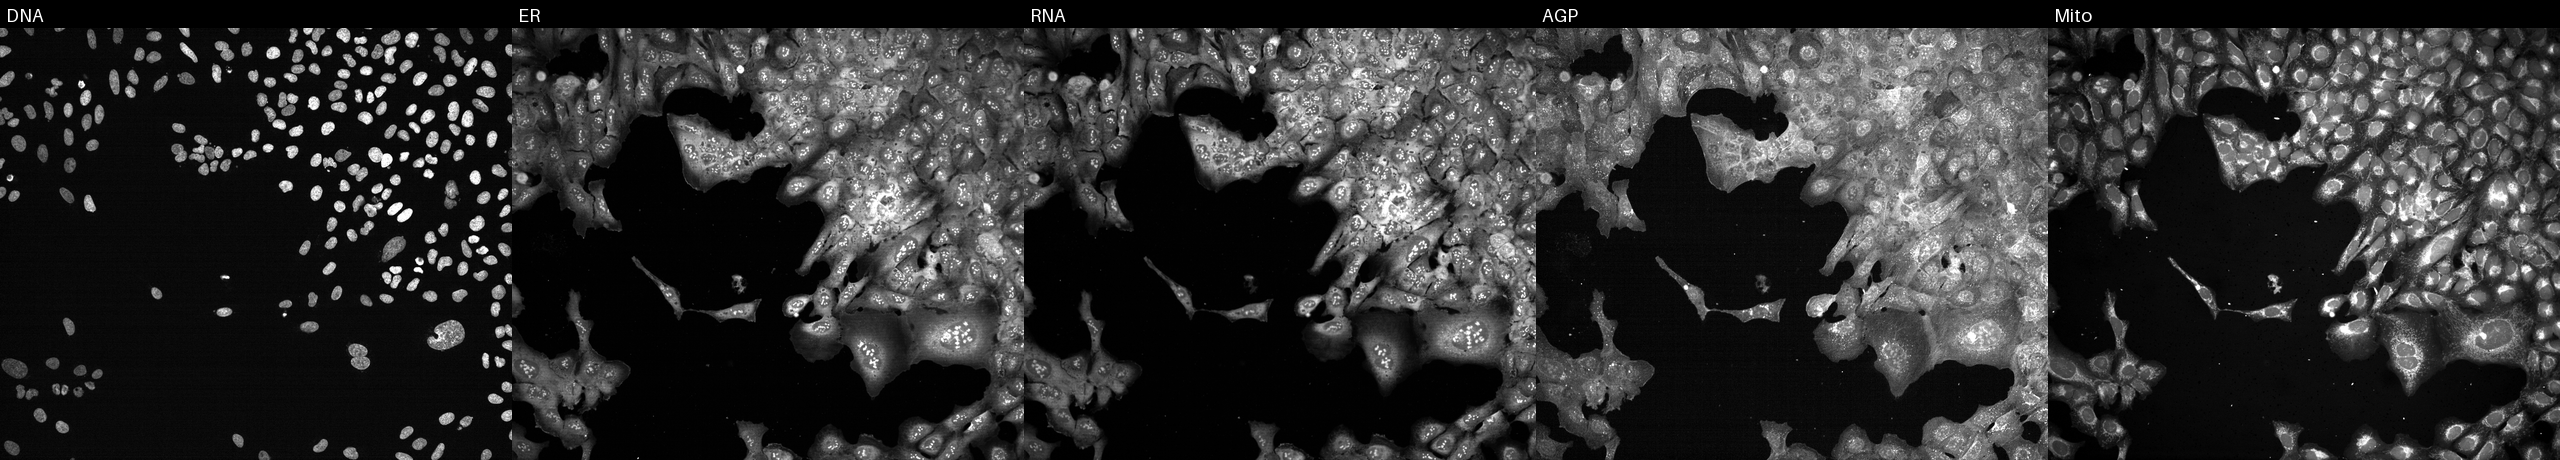
Five-channel Cell Painting image of U2OS cells following CRISPR knockout of GNAZ. The five panels, left to right, show DNA (nuclei); ER (endoplasmic reticulum); RNA (nucleoli and cytoplasmic RNA); AGP (actin cytoskeleton, Golgi, and plasma membrane); Mito (mitochondria).